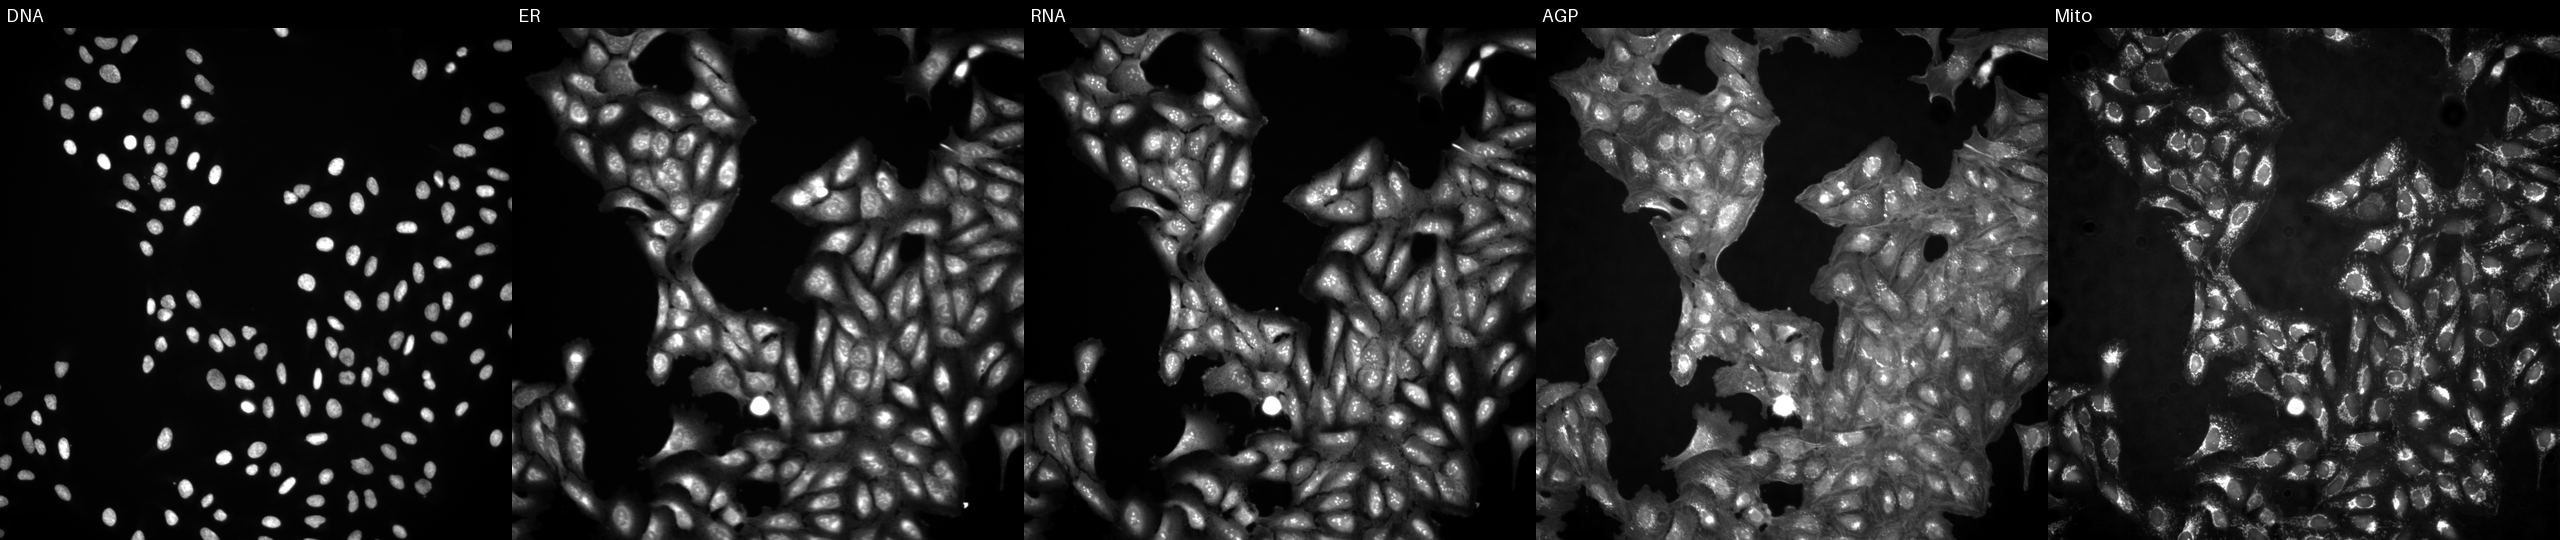
This image strip shows the five Cell Painting channels for a single field of U2OS cells in an empty control well (no perturbation) (JUMP id JCP2022_999999). The five panels, left to right, show DNA, ER, RNA, AGP, and Mito.